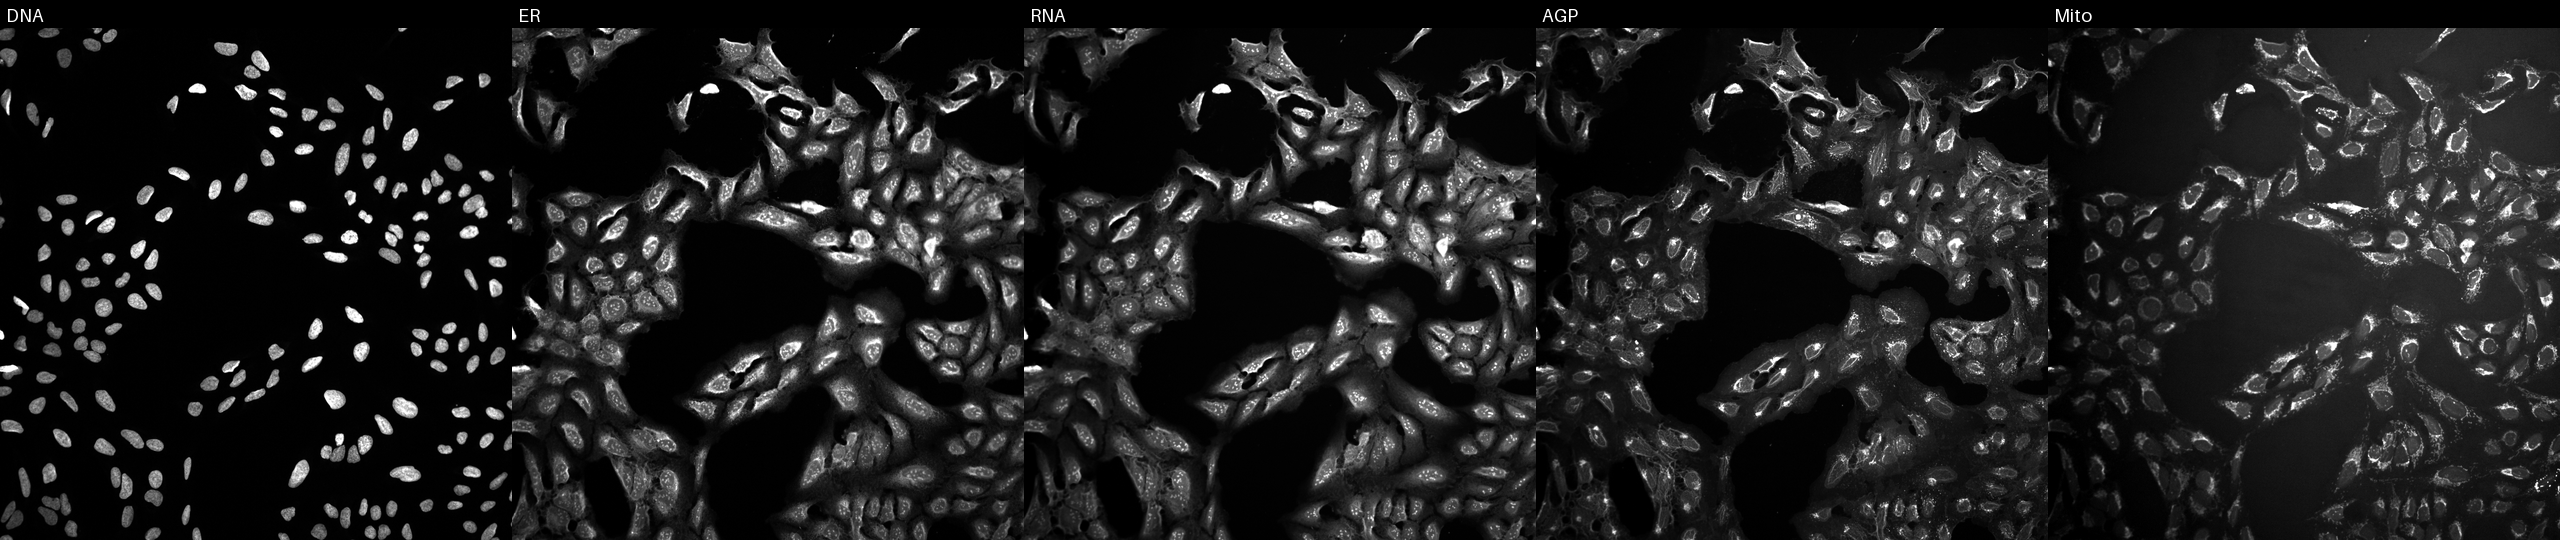
This image strip shows the five Cell Painting channels for a single field of U2OS cells treated with a small-molecule compound. Panels show, left to right, Hoechst 33342, concanavalin A, SYTO 14, phalloidin and WGA, MitoTracker.